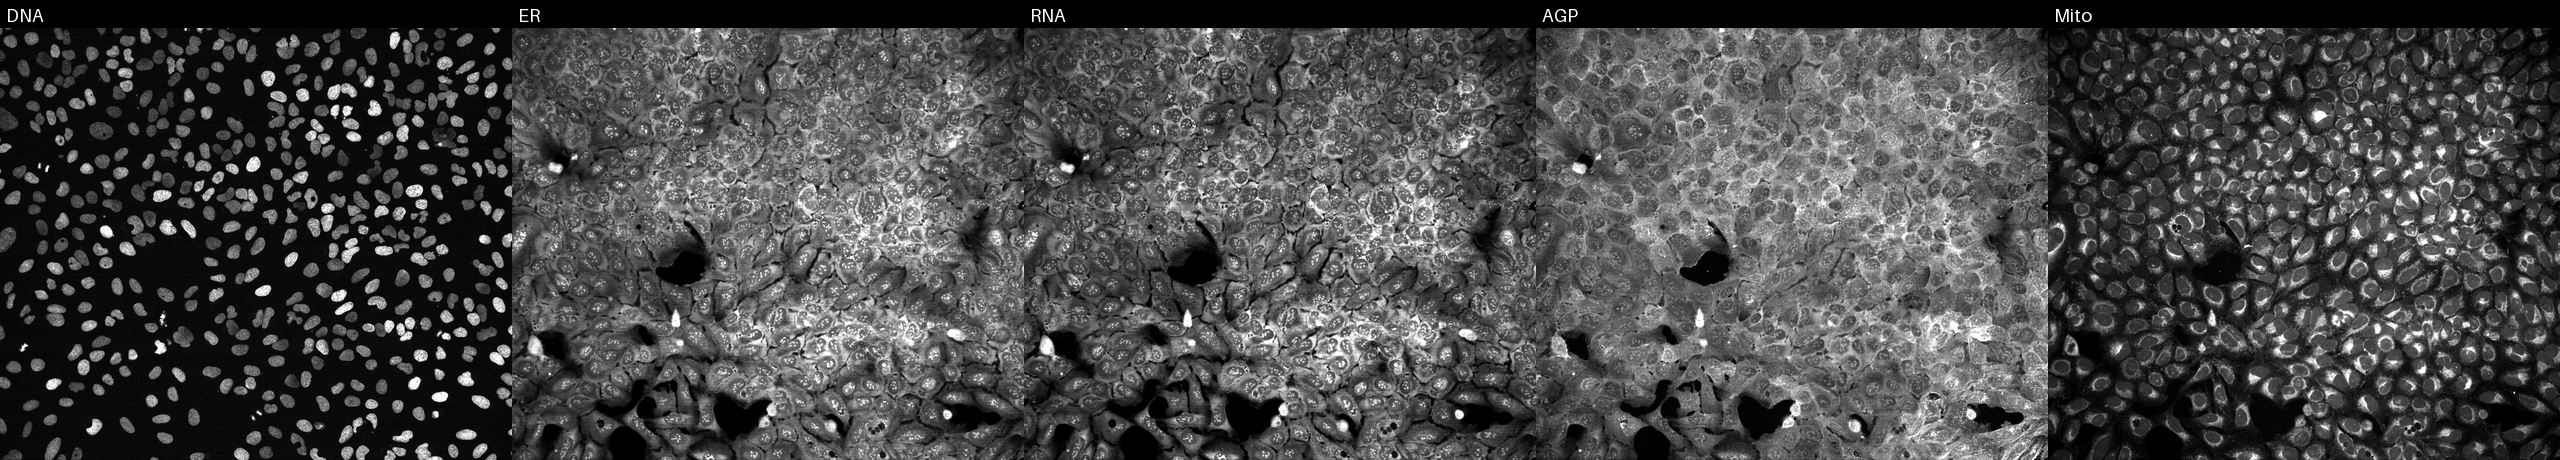
JUMP Cell Painting — CRISPR plate. U2OS cells following CRISPR knockout of TNFRSF13B (JUMP id JCP2022_807168). The five panels, left to right, show DNA, ER, RNA, AGP, and Mito.